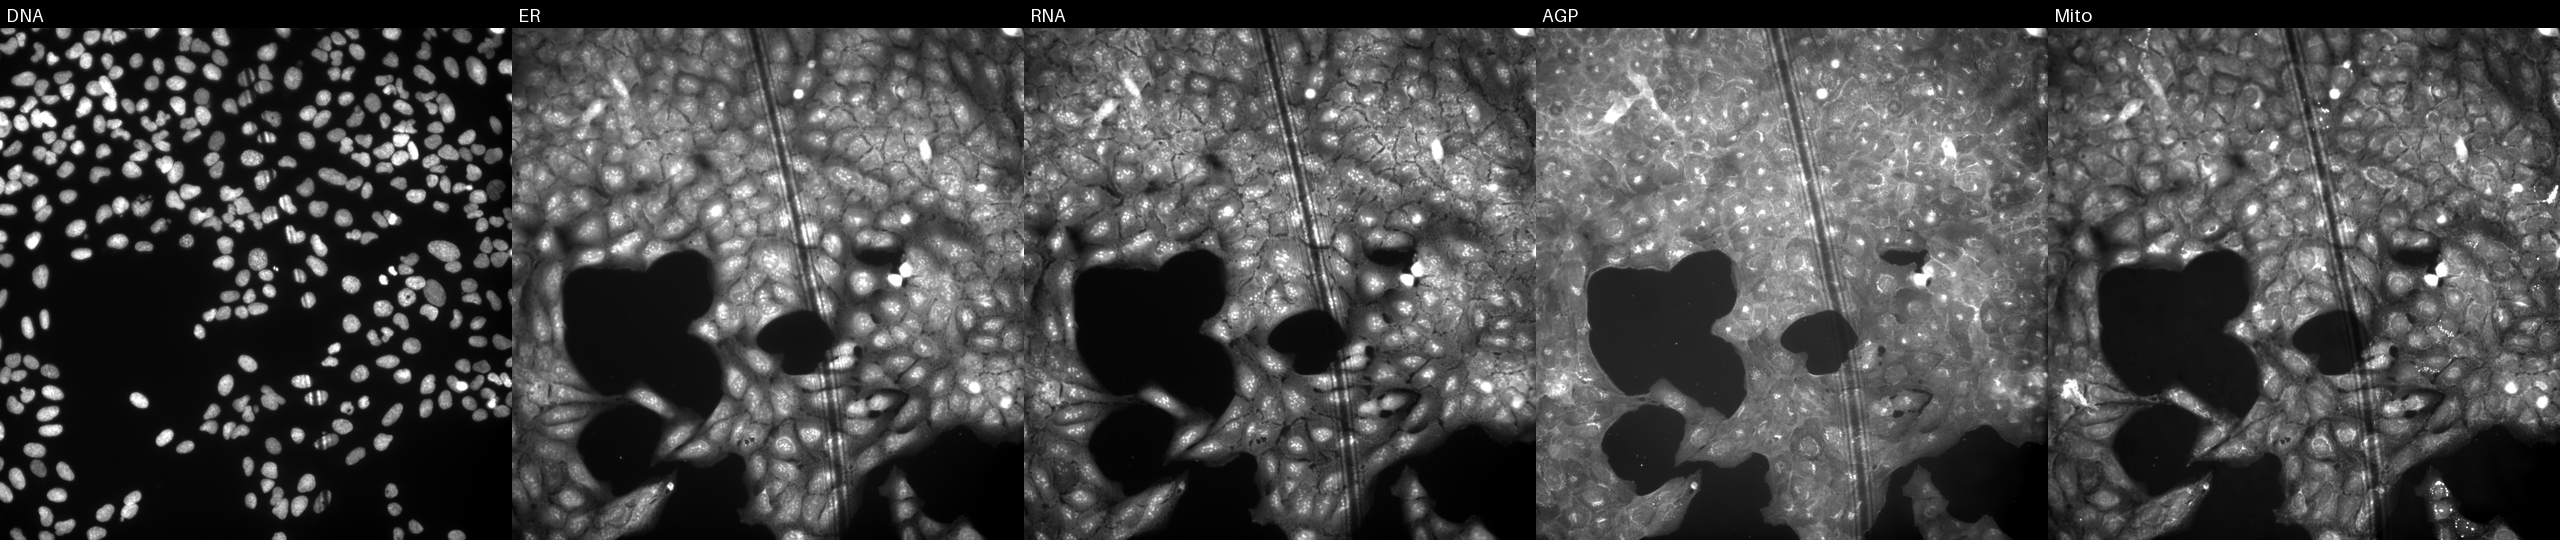
JUMP Cell Painting — COMPOUND plate. U2OS cells treated with a small-molecule compound (InChIKey IFLBOZZHJPAFBK-UHFFFAOYSA-N) (JUMP id JCP2022_034726). Panels show, left to right, DNA (nuclei); ER (endoplasmic reticulum); RNA (nucleoli and cytoplasmic RNA); AGP (actin cytoskeleton, Golgi, and plasma membrane); Mito (mitochondria).